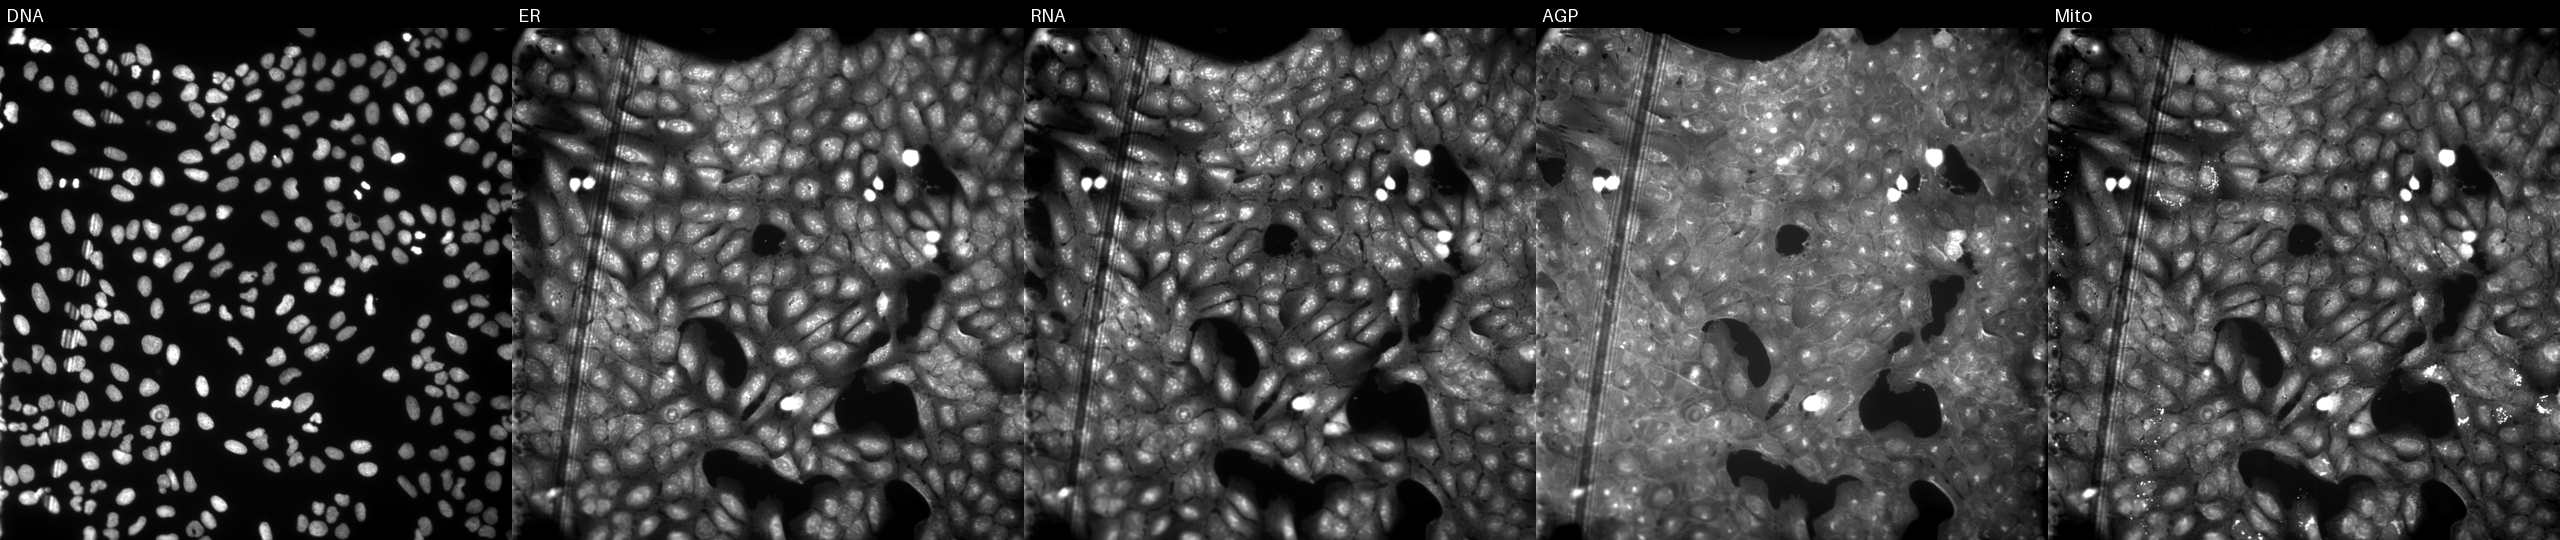
High-content fluorescence microscopy (Cell Painting). Cell line: U2OS. Perturbation: exposed to a small-molecule compound (InChIKey UIJZKYRDRYAYTD-UHFFFAOYSA-N) (JUMP id JCP2022_089433). Panels show, left to right, DNA (nuclei); ER (endoplasmic reticulum); RNA (nucleoli and cytoplasmic RNA); AGP (actin cytoskeleton, Golgi, and plasma membrane); Mito (mitochondria). Source 9, plate GR00003381, well X10.